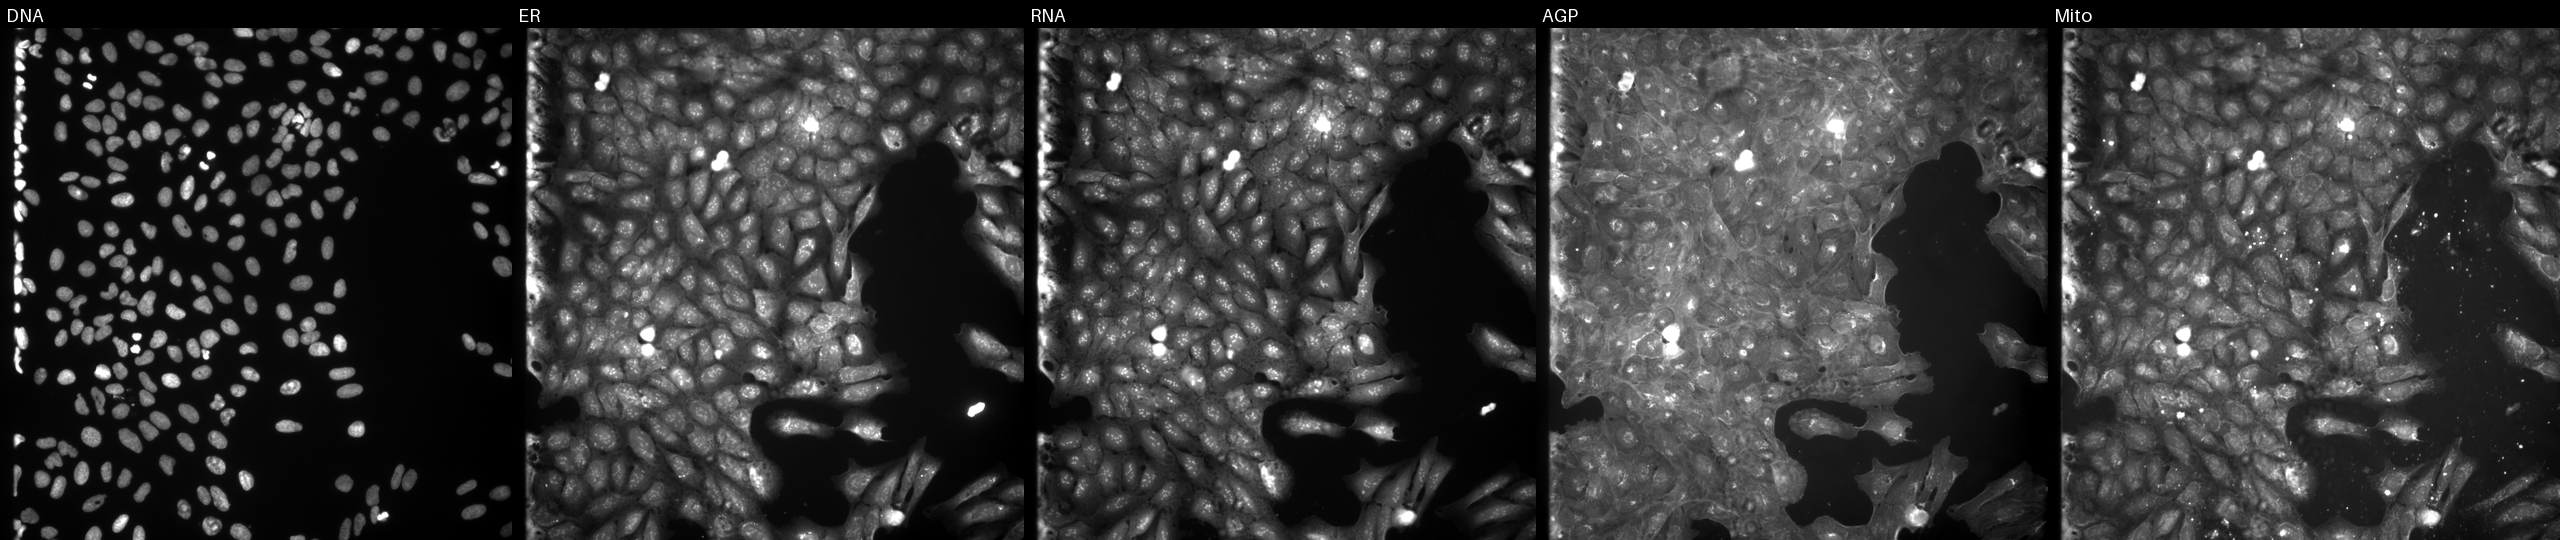
High-content fluorescence microscopy (Cell Painting). Cell line: U2OS. Perturbation: exposed to a small-molecule compound (InChIKey KSGSHRAZEGUTGH-UHFFFAOYSA-N). Panels show, left to right, DNA, ER, RNA, AGP, and Mito. Source 9, plate GR00003382, well C15.